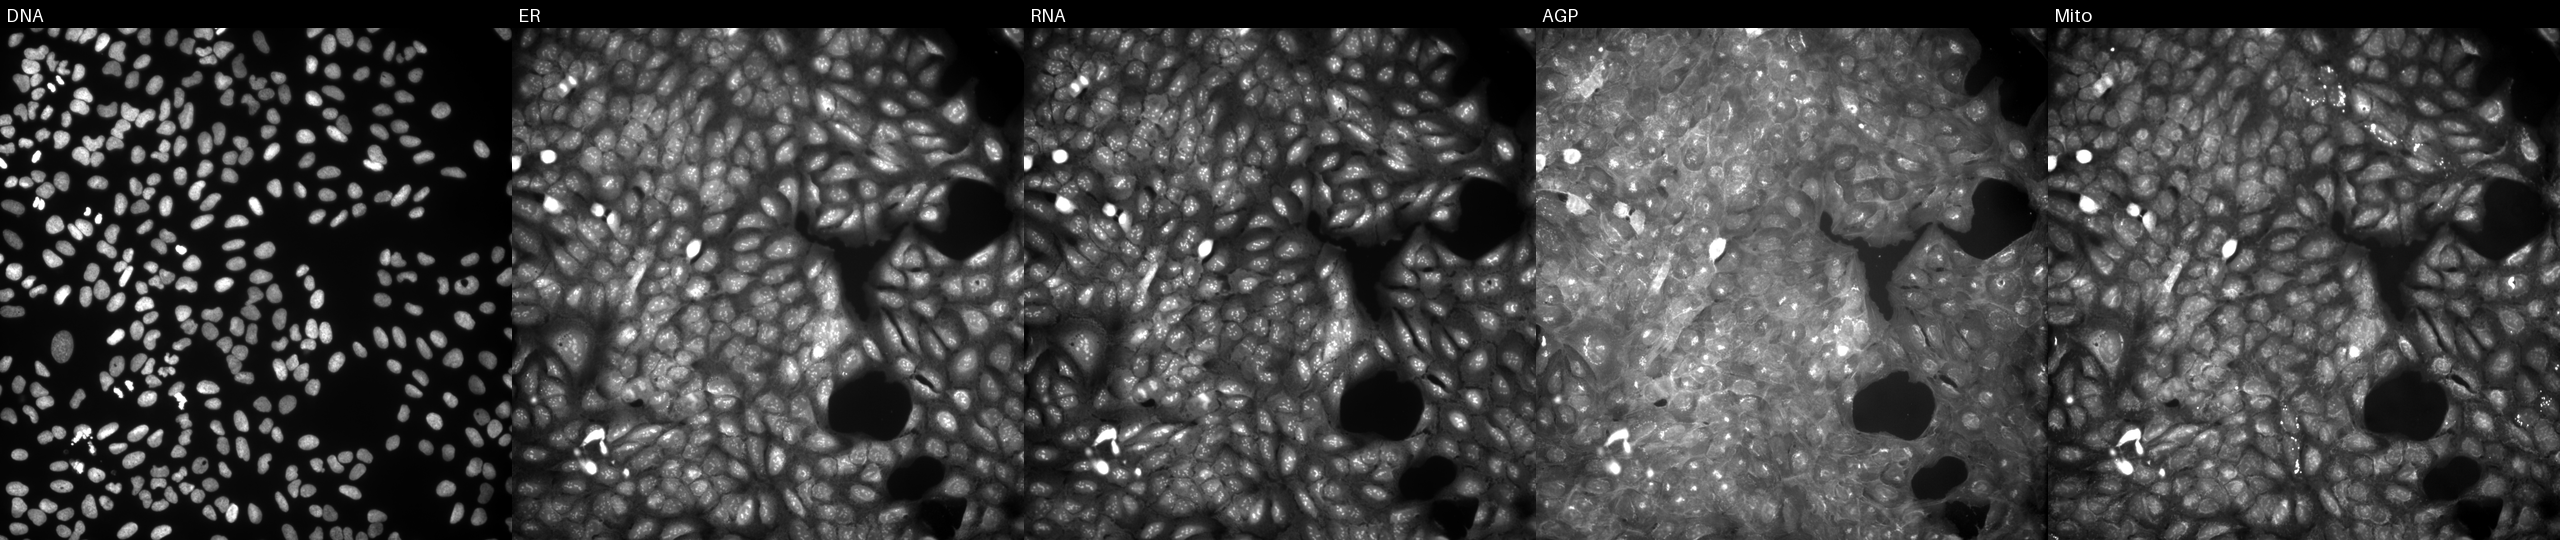
Five-channel Cell Painting image of U2OS cells treated with a small-molecule compound (InChIKey NZEGTNVBFPTODE-UHFFFAOYSA-N). From left to right: DNA (nuclei); ER (endoplasmic reticulum); RNA (nucleoli and cytoplasmic RNA); AGP (actin cytoskeleton, Golgi, and plasma membrane); Mito (mitochondria).